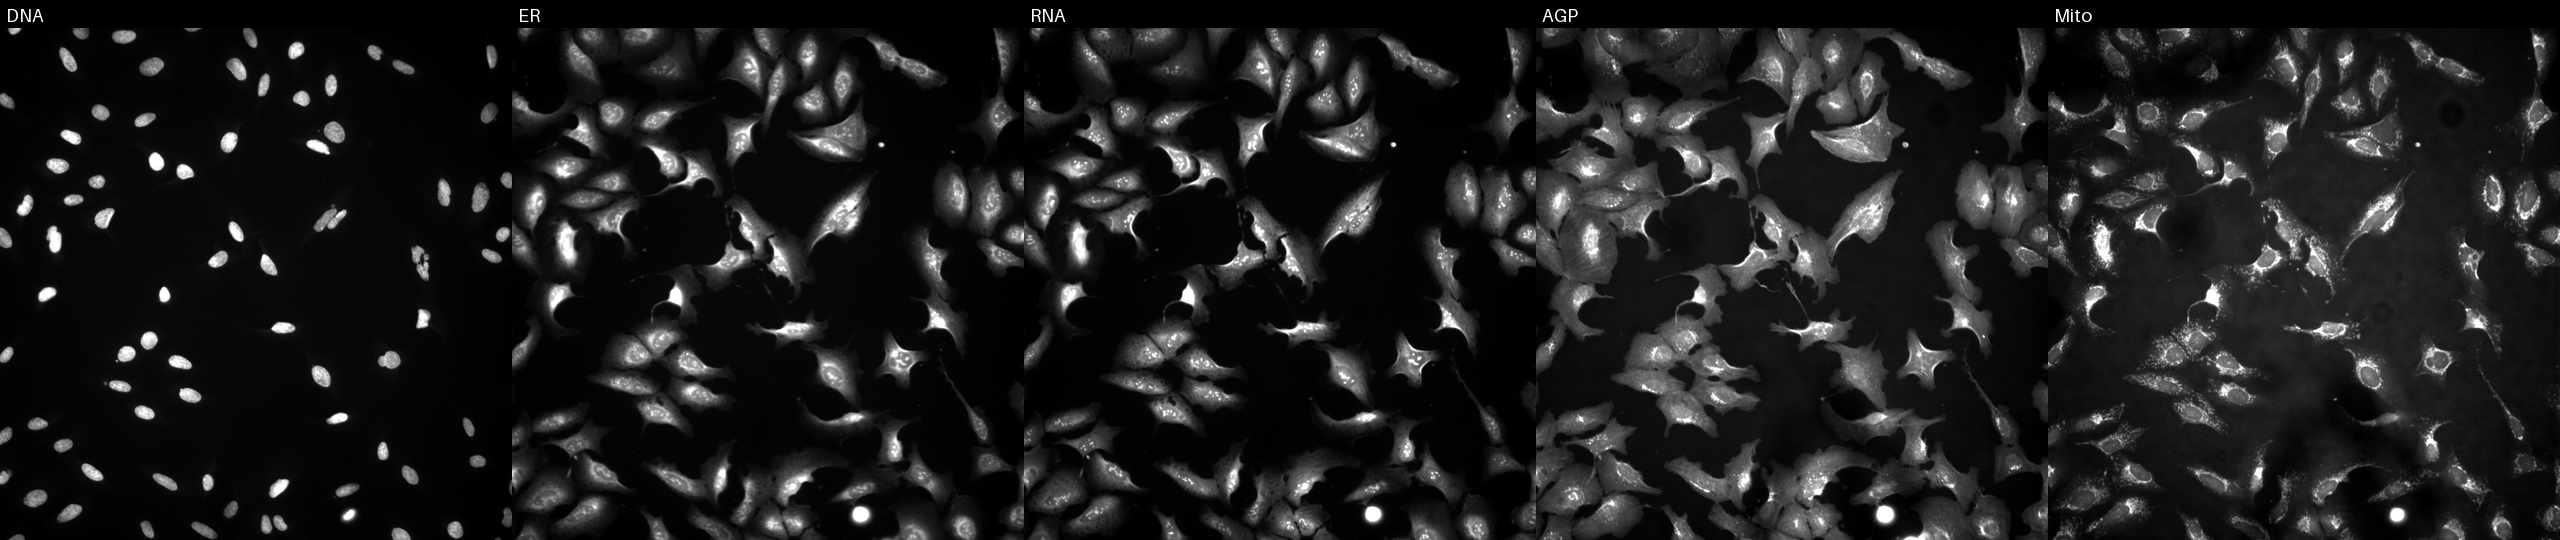
High-content fluorescence microscopy (Cell Painting). Cell line: U2OS. Perturbation: overexpressing GET3 via ORF transduction (JUMP id JCP2022_900105). Channels (left→right): DNA (nuclei); ER (endoplasmic reticulum); RNA (nucleoli and cytoplasmic RNA); AGP (actin cytoskeleton, Golgi, and plasma membrane); Mito (mitochondria).